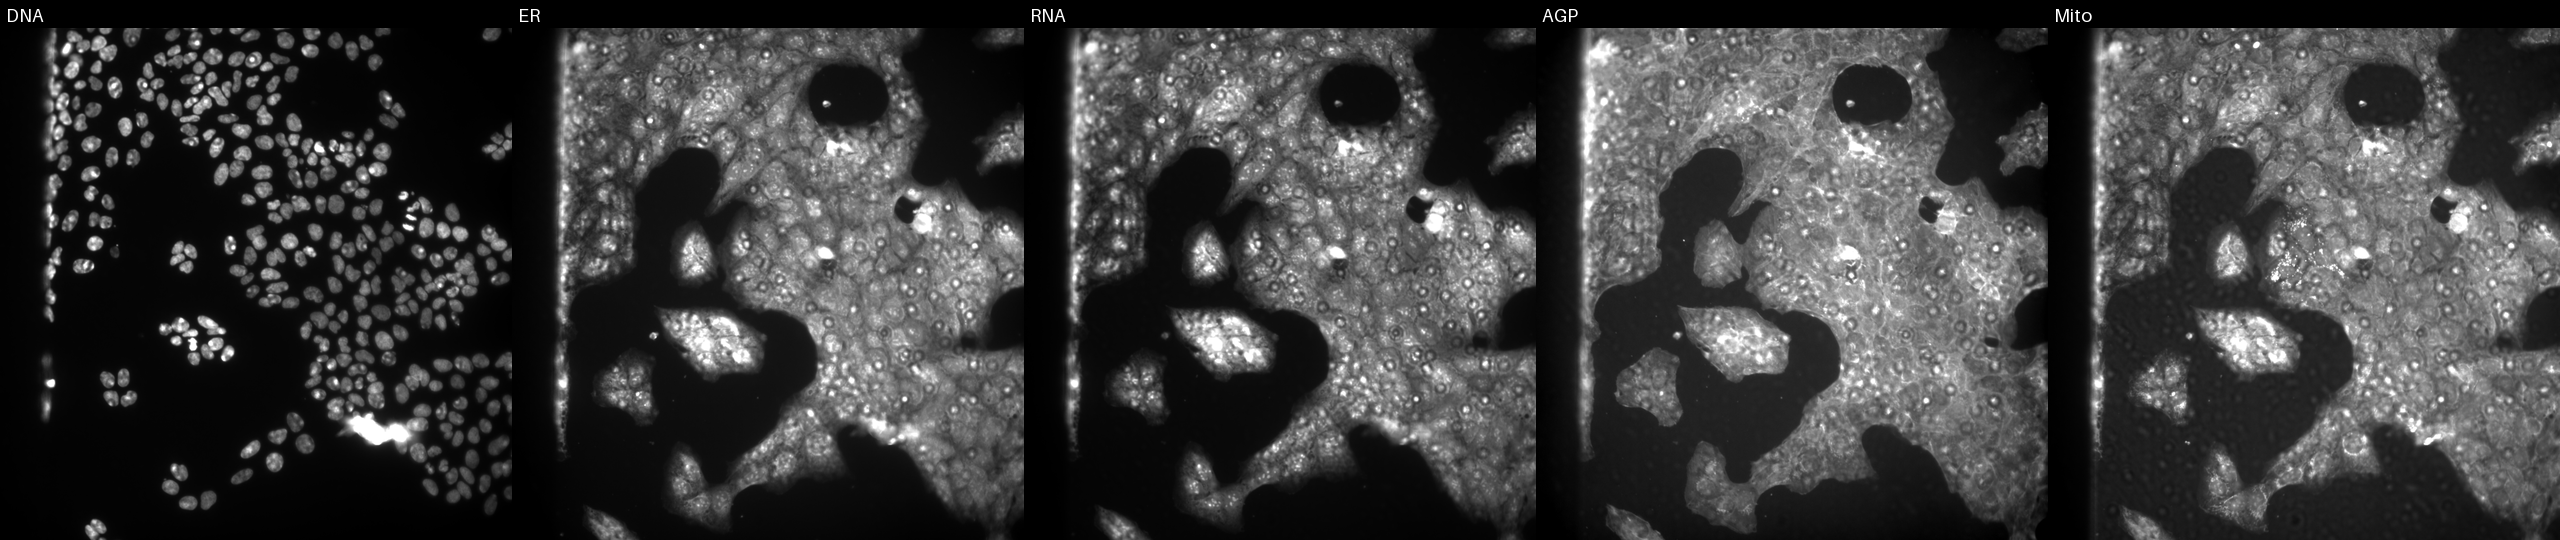
U2OS cells, Cell Painting assay, perturbed with a small-molecule compound (InChIKey IBCXZJCWDGCXQT-UHFFFAOYSA-N) (JUMP id JCP2022_033954). Channels (left→right): DNA (nuclei); ER (endoplasmic reticulum); RNA (nucleoli and cytoplasmic RNA); AGP (actin cytoskeleton, Golgi, and plasma membrane); Mito (mitochondria). Each panel is percentile-stretched 16-bit fluorescence.